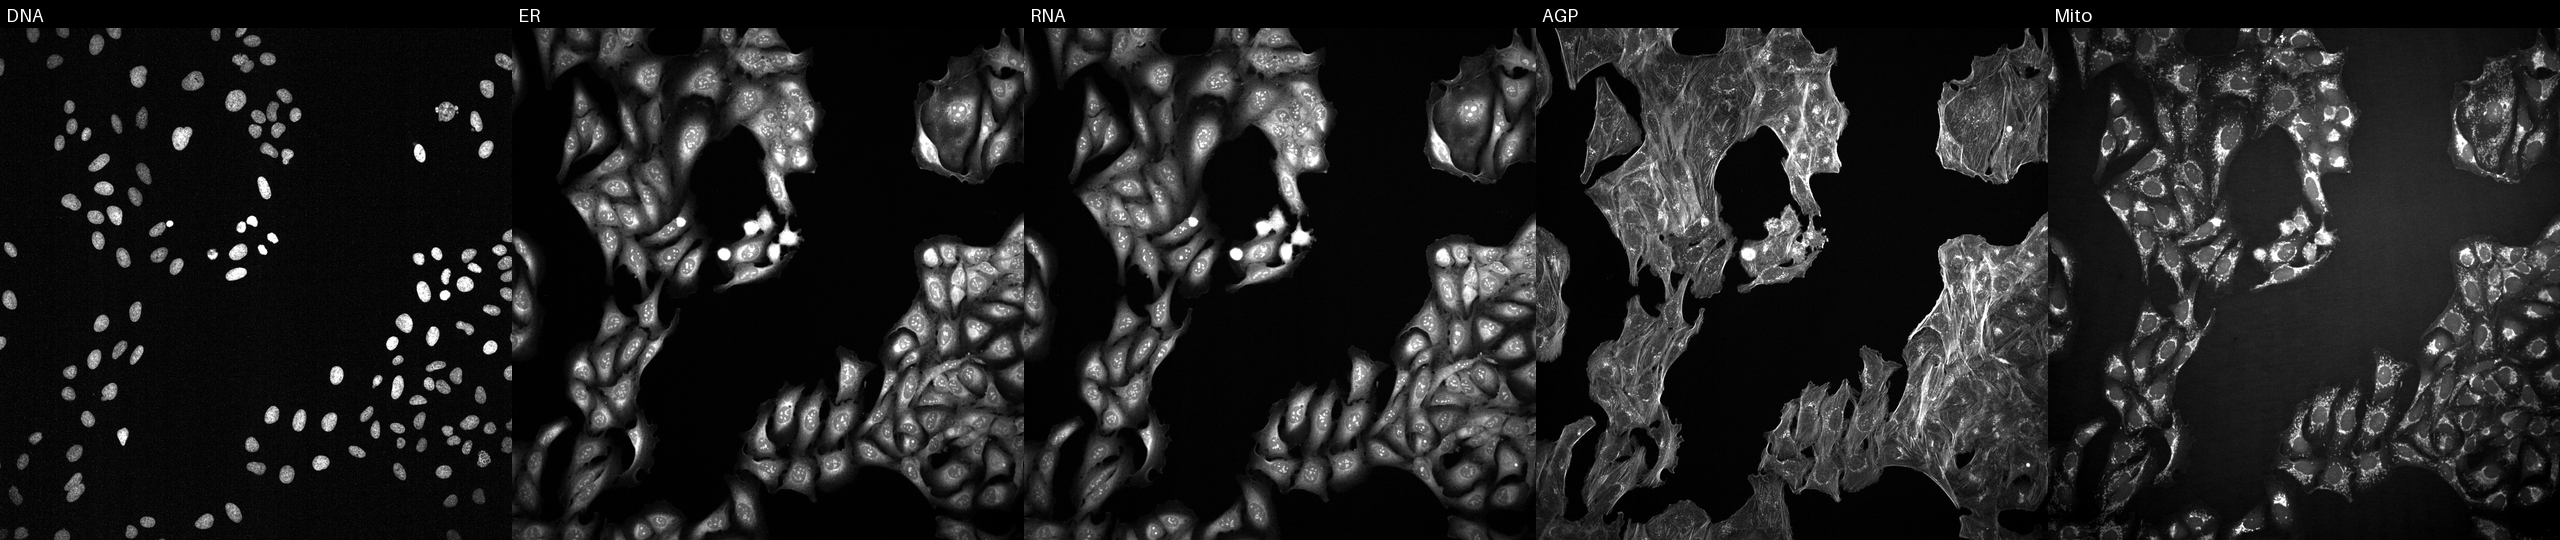
High-content fluorescence microscopy (Cell Painting). Cell line: U2OS. Perturbation: perturbed with a small-molecule compound (InChIKey HULPONUAINYLQQ-UHFFFAOYSA-N). The five panels, left to right, show Hoechst 33342, concanavalin A, SYTO 14, phalloidin and WGA, MitoTracker. Source 2, plate 1053599503, well I18.